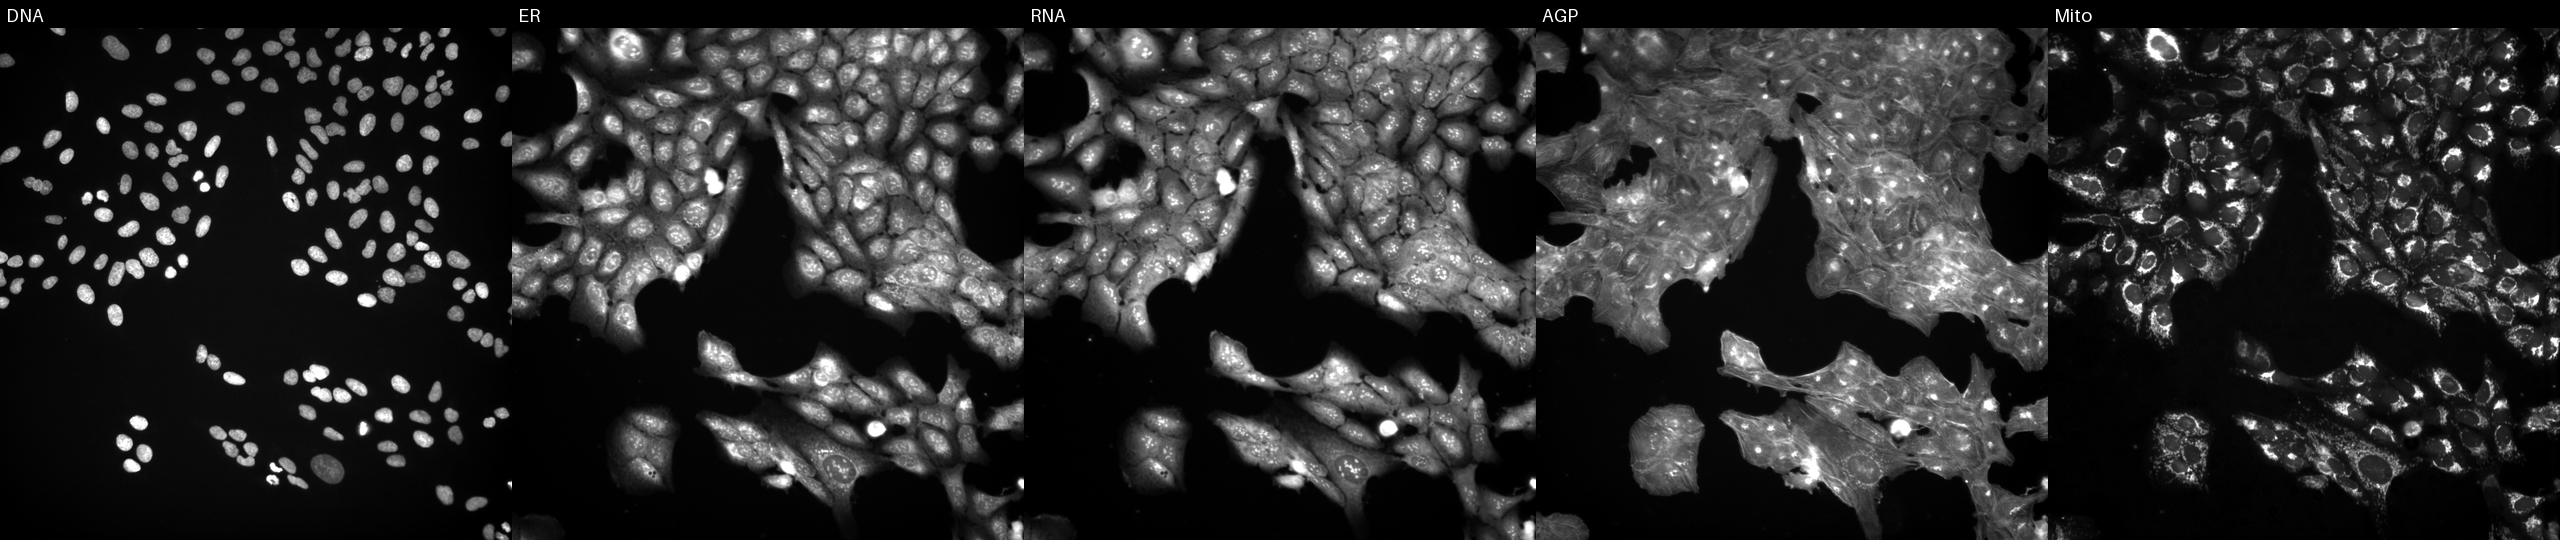
JUMP Cell Painting — TARGET2 plate. U2OS cells treated with DMSO vehicle only (negative control) (JUMP id JCP2022_033924). Panels show, left to right, DNA (nuclei); ER (endoplasmic reticulum); RNA (nucleoli and cytoplasmic RNA); AGP (actin cytoskeleton, Golgi, and plasma membrane); Mito (mitochondria). Source 3, plate JCPQC051, well I09.